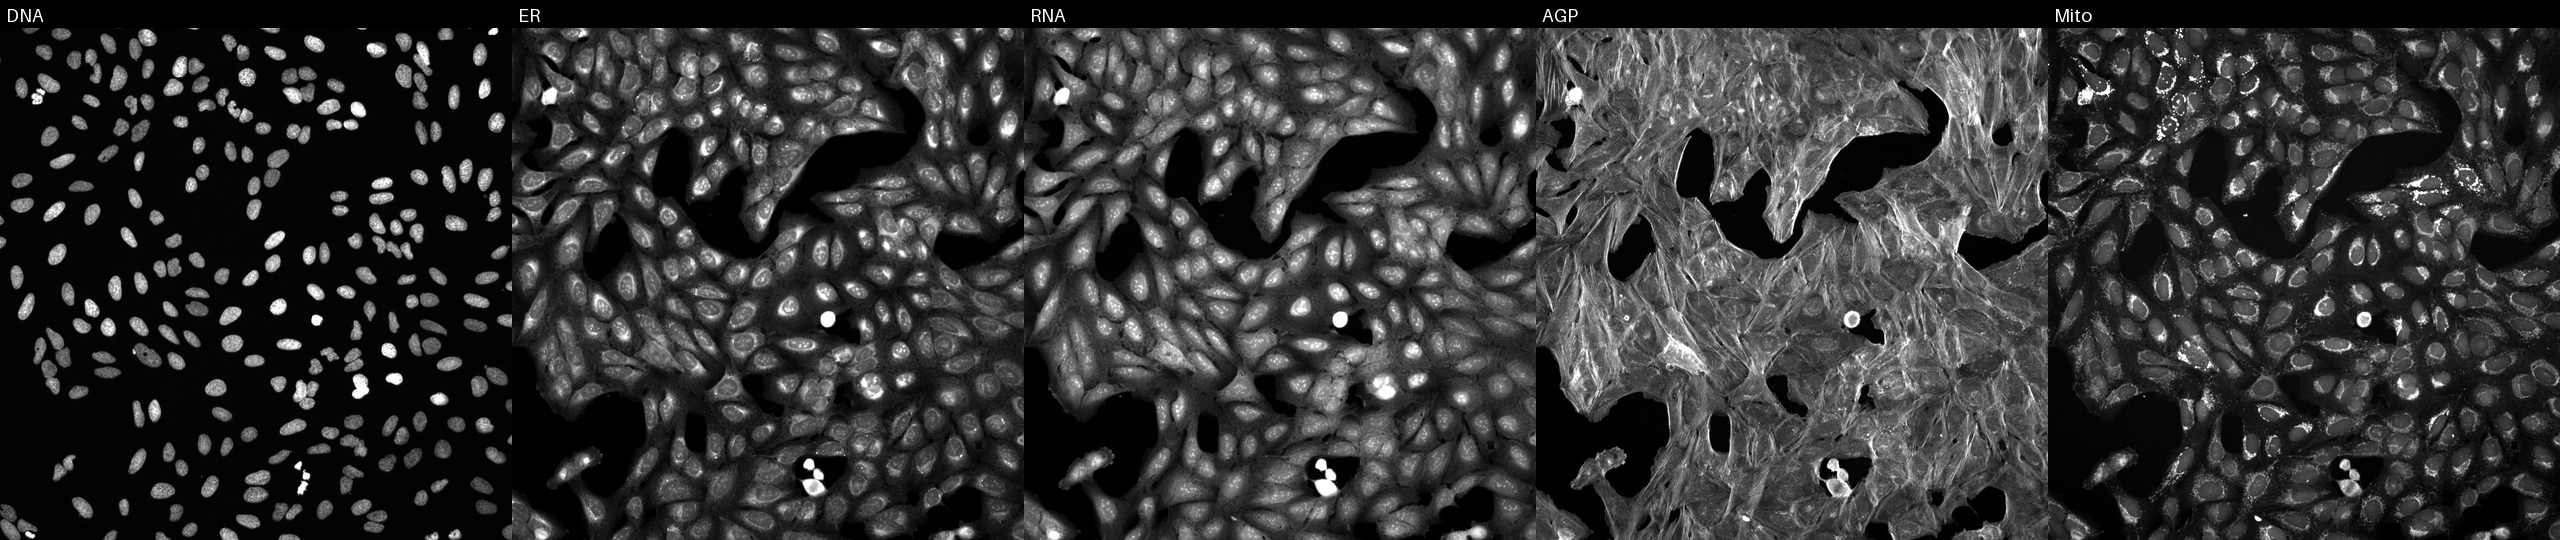
U2OS cells, Cell Painting assay, treated with DMSO vehicle only (negative control) (JUMP id JCP2022_033924). Channels (left→right): Hoechst 33342, concanavalin A, SYTO 14, phalloidin and WGA, MitoTracker. Each panel is percentile-stretched 16-bit fluorescence. Source 6, plate 110000293093, well D17.